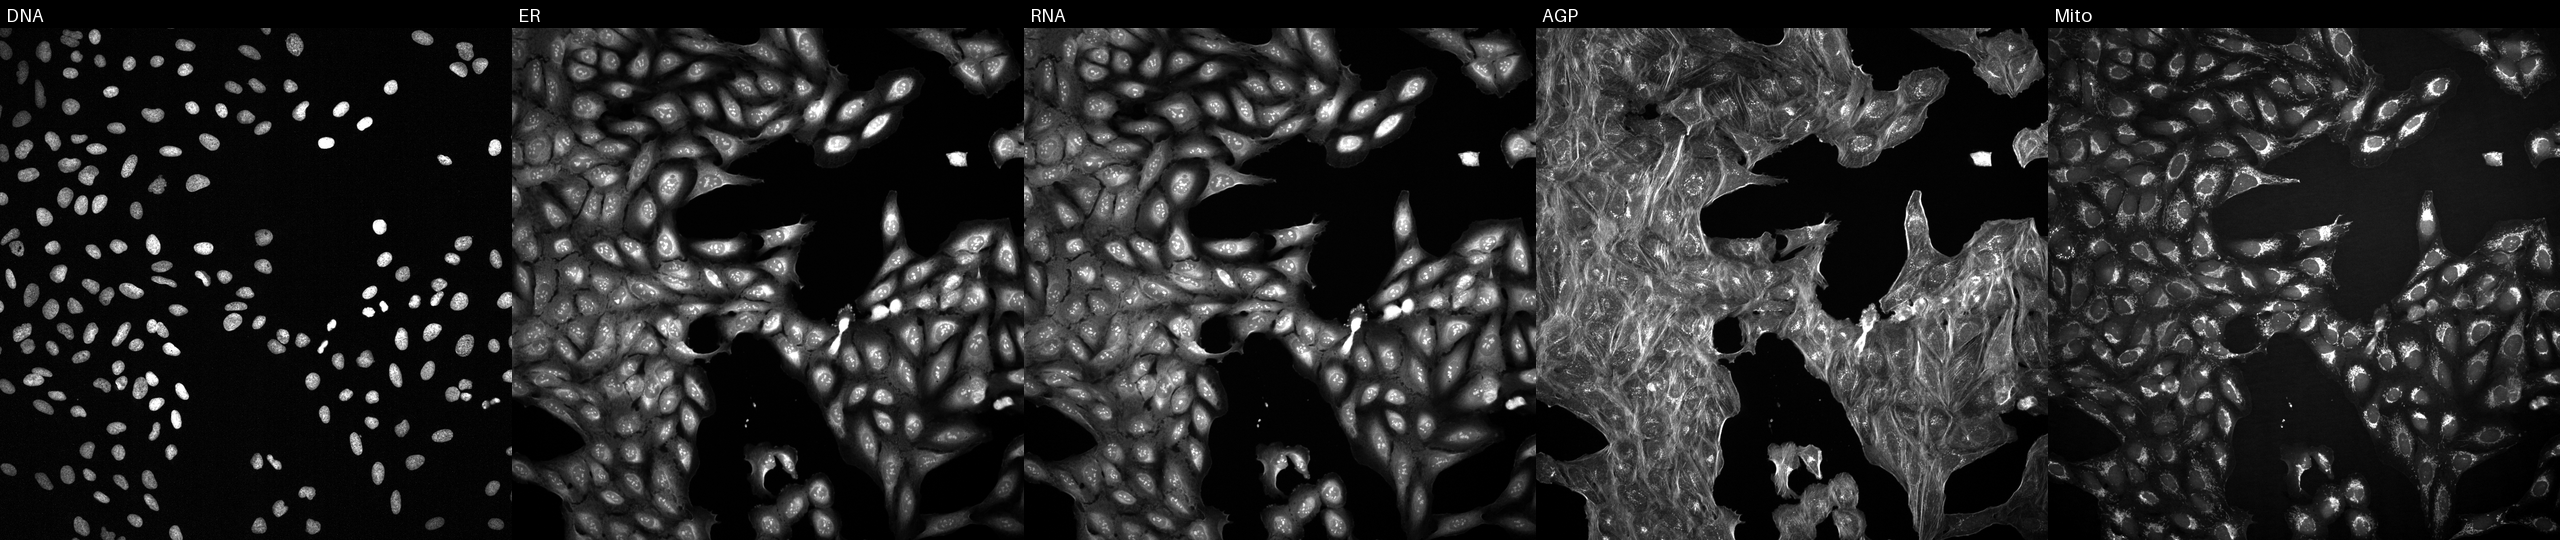
U2OS cells, Cell Painting assay, with an unidentified perturbation (not annotated in JUMP metadata). Channels (left→right): DNA, ER, RNA, AGP, and Mito. Each panel is percentile-stretched 16-bit fluorescence.